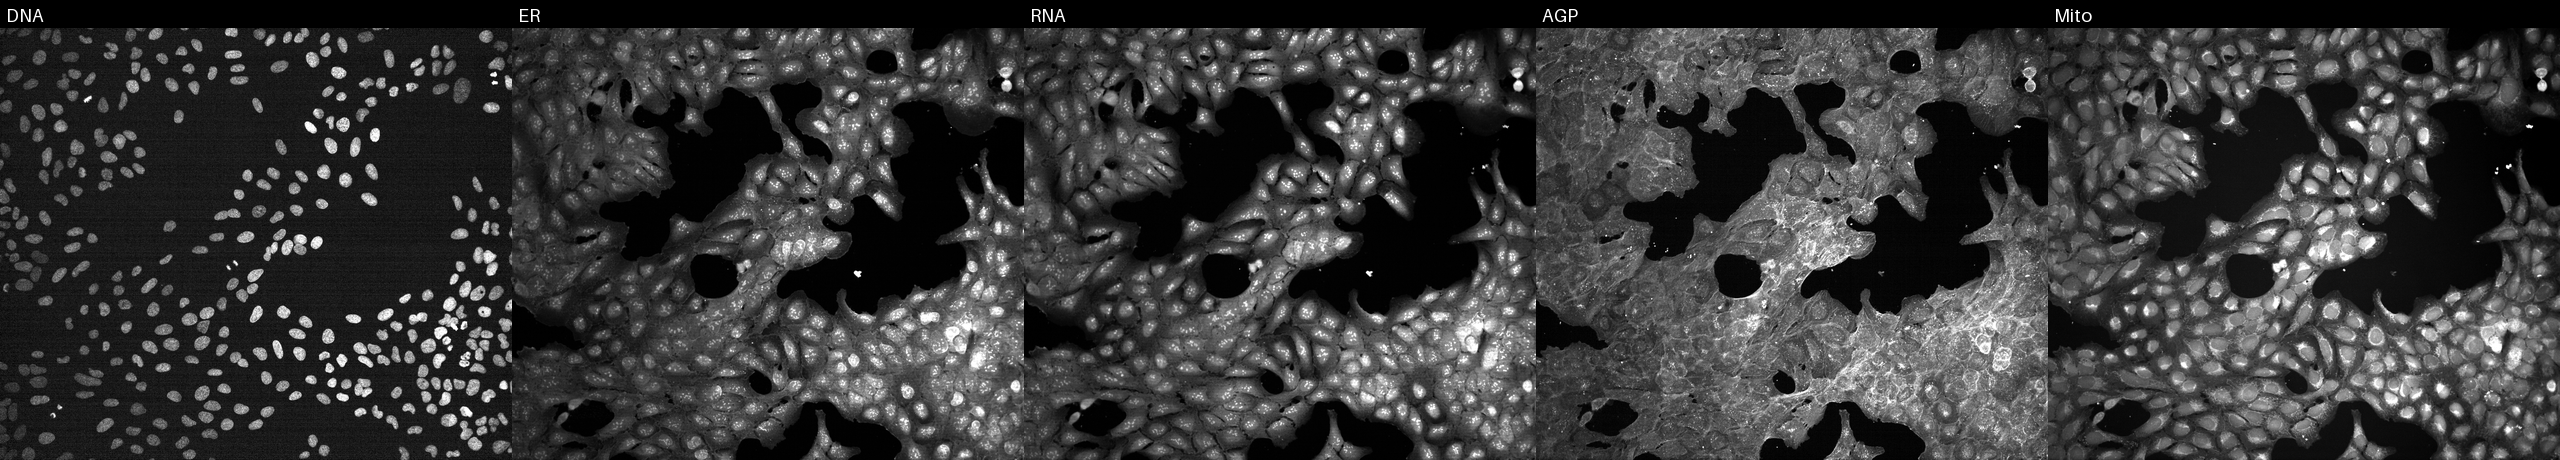
Five-channel Cell Painting image of U2OS cells perturbed with a small-molecule compound (InChIKey QFWCYNPOPKQOKV-UHFFFAOYSA-N). Panels show, left to right, Hoechst 33342, concanavalin A, SYTO 14, phalloidin and WGA, MitoTracker.